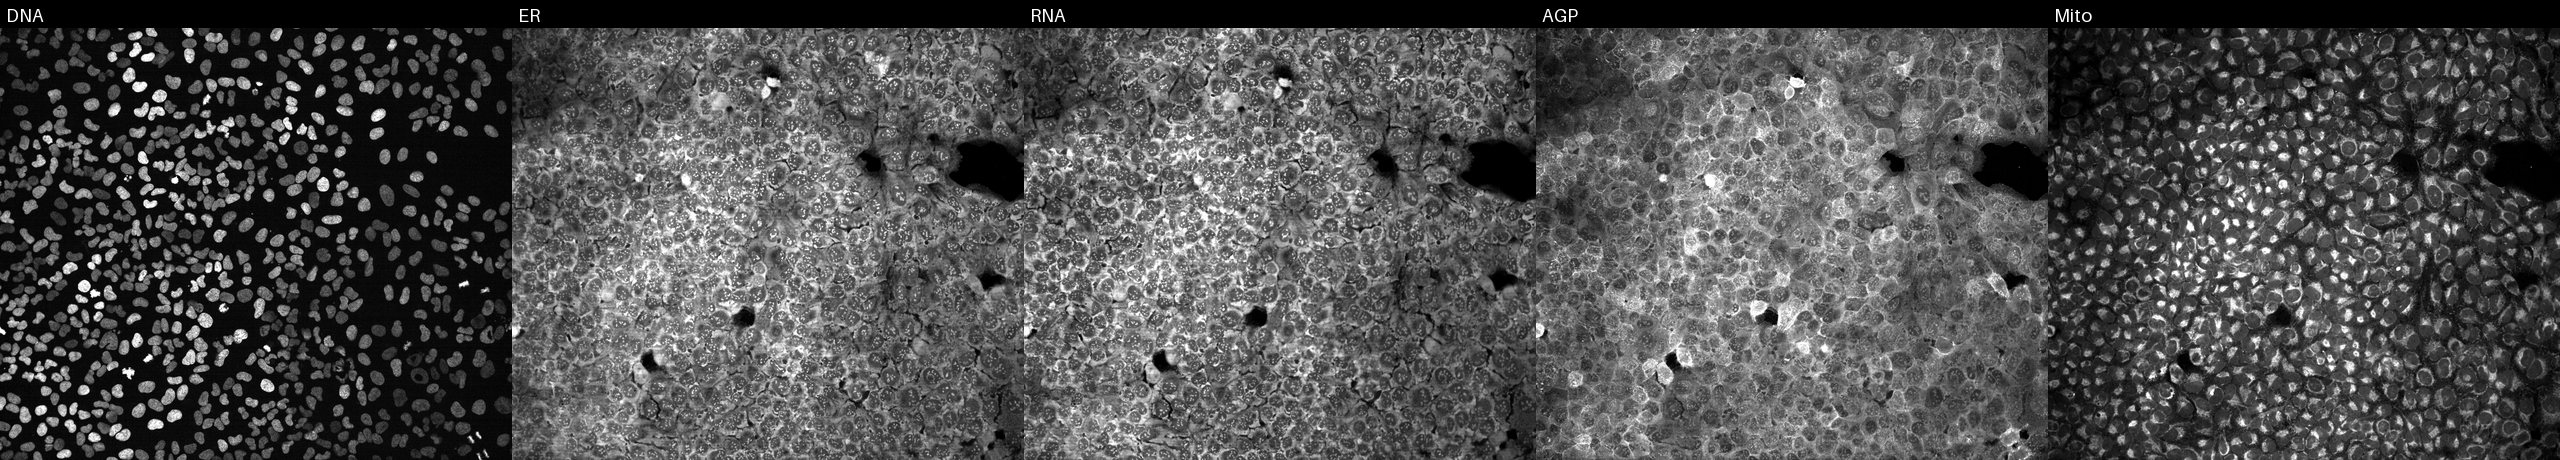
JUMP Cell Painting — CRISPR plate. U2OS cells with no CRISPR guide (negative control). The five panels, left to right, show Hoechst 33342, concanavalin A, SYTO 14, phalloidin and WGA, MitoTracker. Source 13, plate CP-CC9-R4-04, well G23.